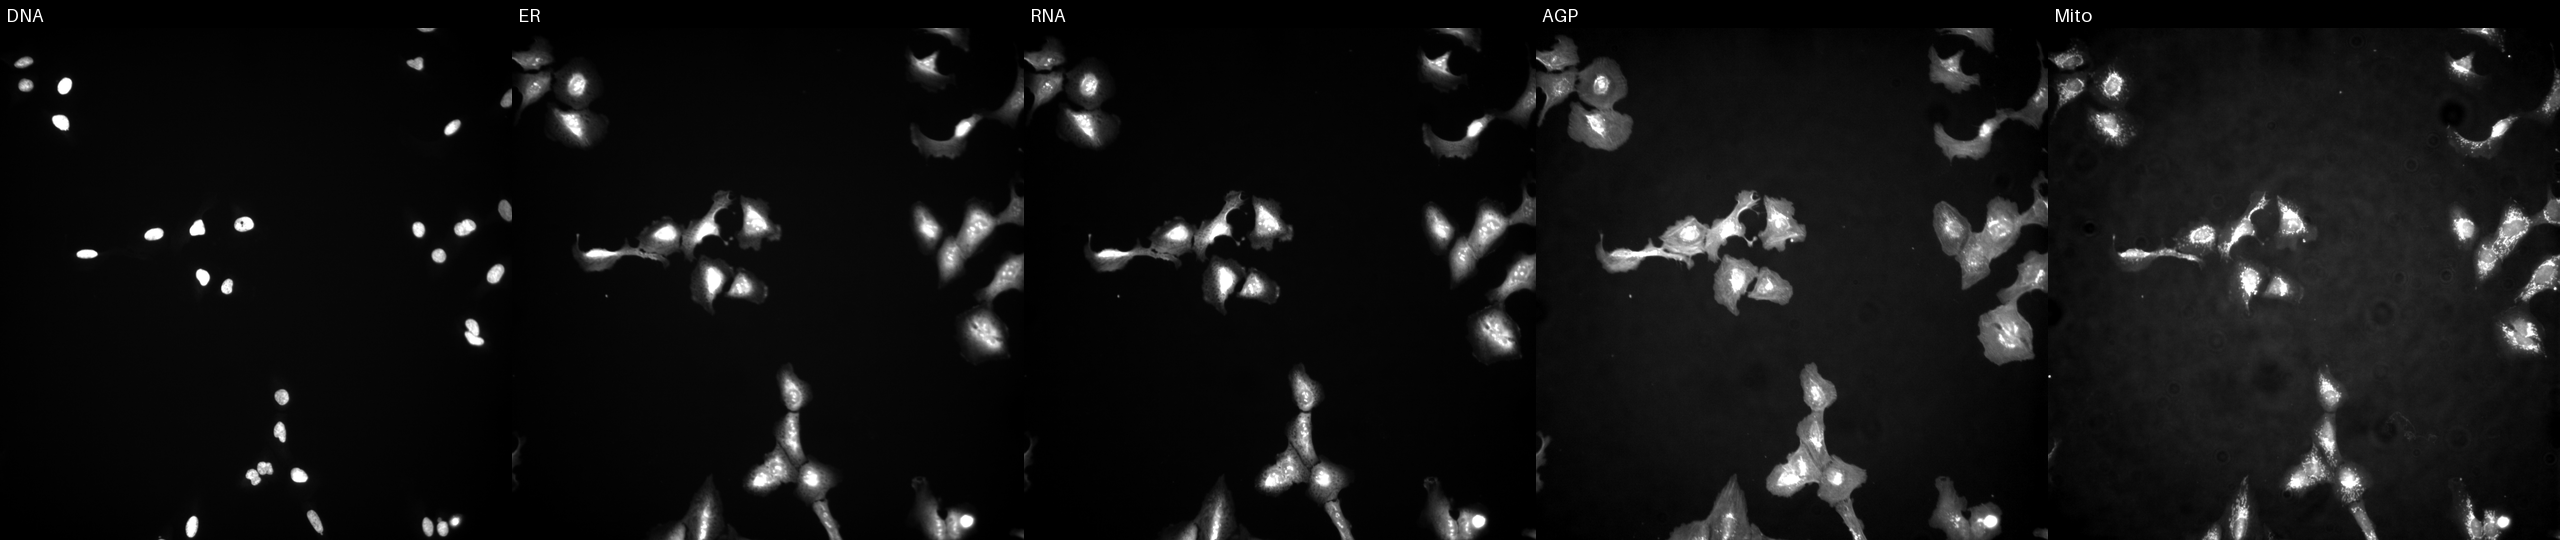
U2OS cells, Cell Painting assay, overexpressing IKZF3 via ORF transduction. Panels show, left to right, DNA, ER, RNA, AGP, and Mito. Each panel is percentile-stretched 16-bit fluorescence.